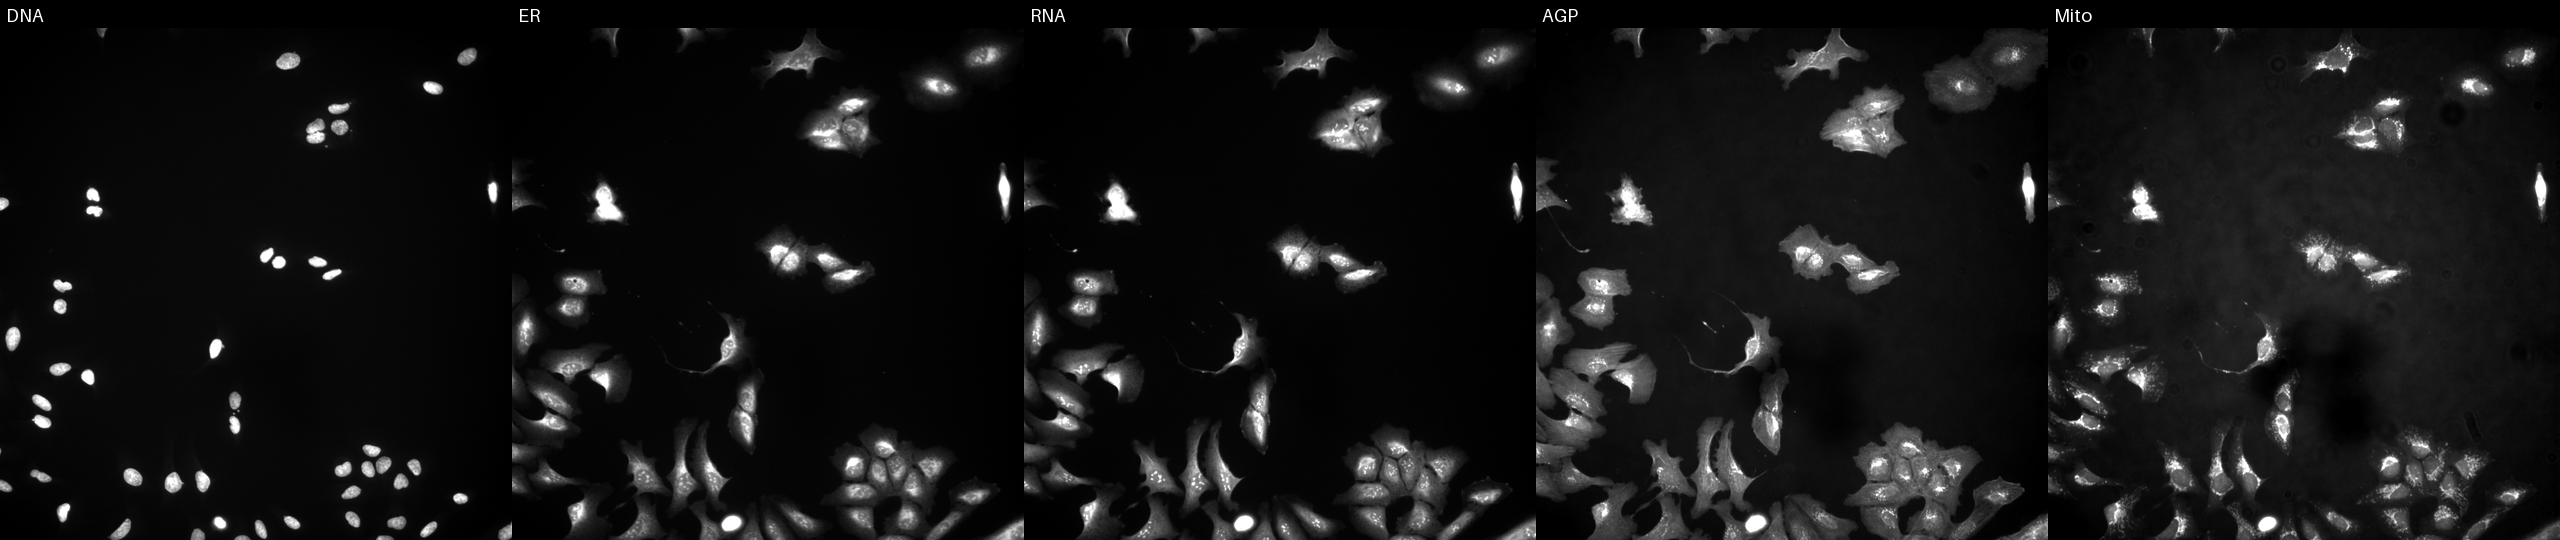
U2OS cells, Cell Painting assay, with DTNA overexpressed (ORF). Panels show, left to right, DNA (nuclei); ER (endoplasmic reticulum); RNA (nucleoli and cytoplasmic RNA); AGP (actin cytoskeleton, Golgi, and plasma membrane); Mito (mitochondria). Each panel is percentile-stretched 16-bit fluorescence.